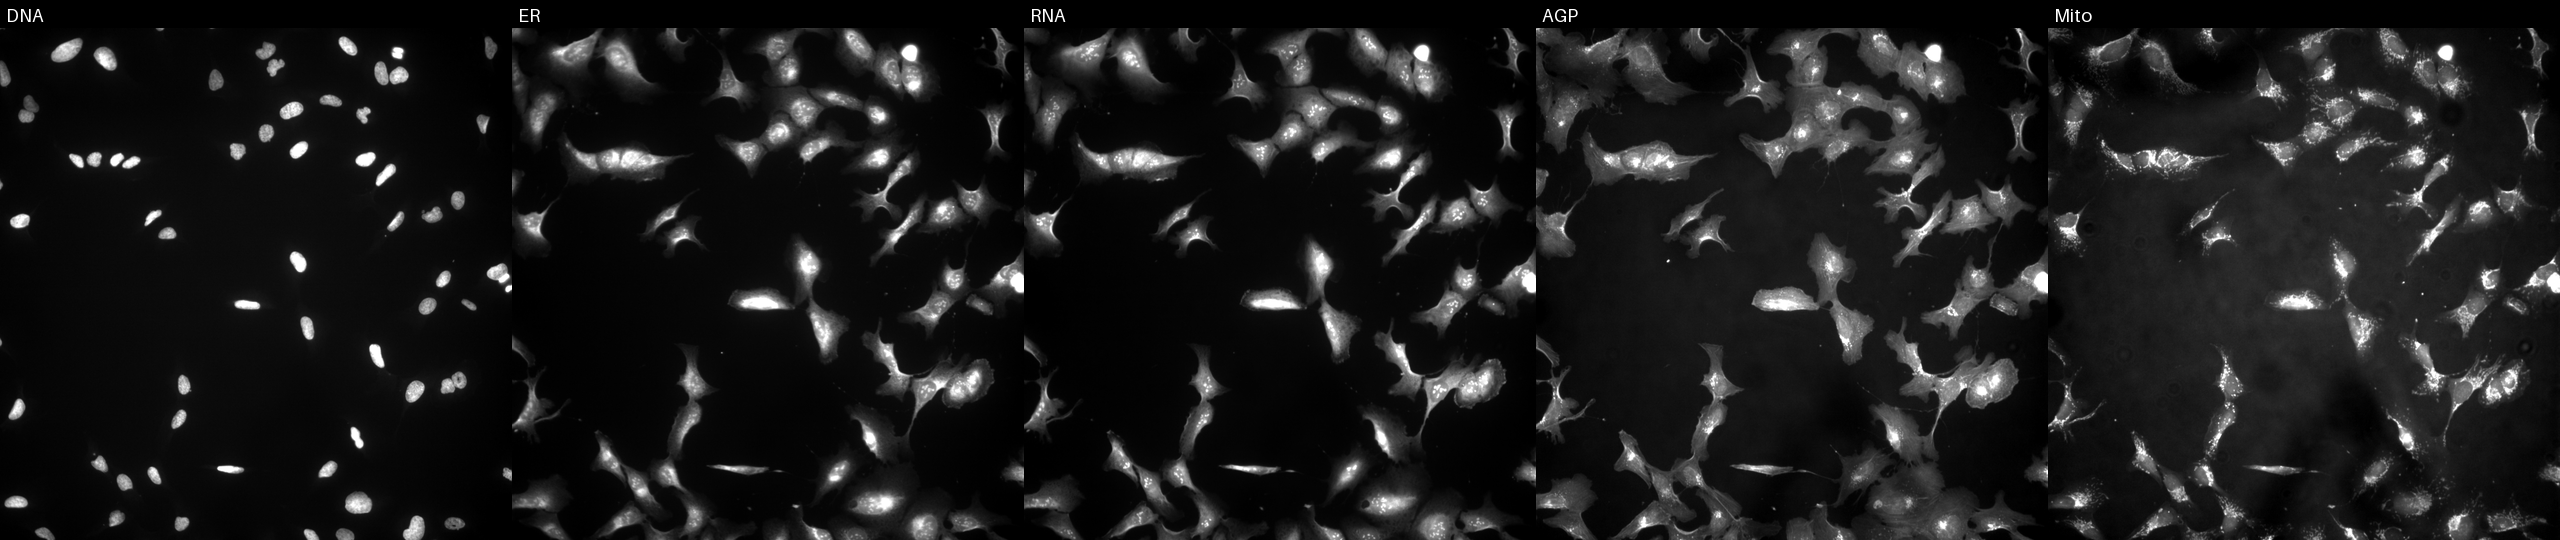
JUMP Cell Painting — ORF plate. U2OS cells with TES overexpressed (ORF) (JUMP id JCP2022_902743). The five panels, left to right, show DNA (nuclei); ER (endoplasmic reticulum); RNA (nucleoli and cytoplasmic RNA); AGP (actin cytoskeleton, Golgi, and plasma membrane); Mito (mitochondria). Source 4, plate BR00123506, well M02.